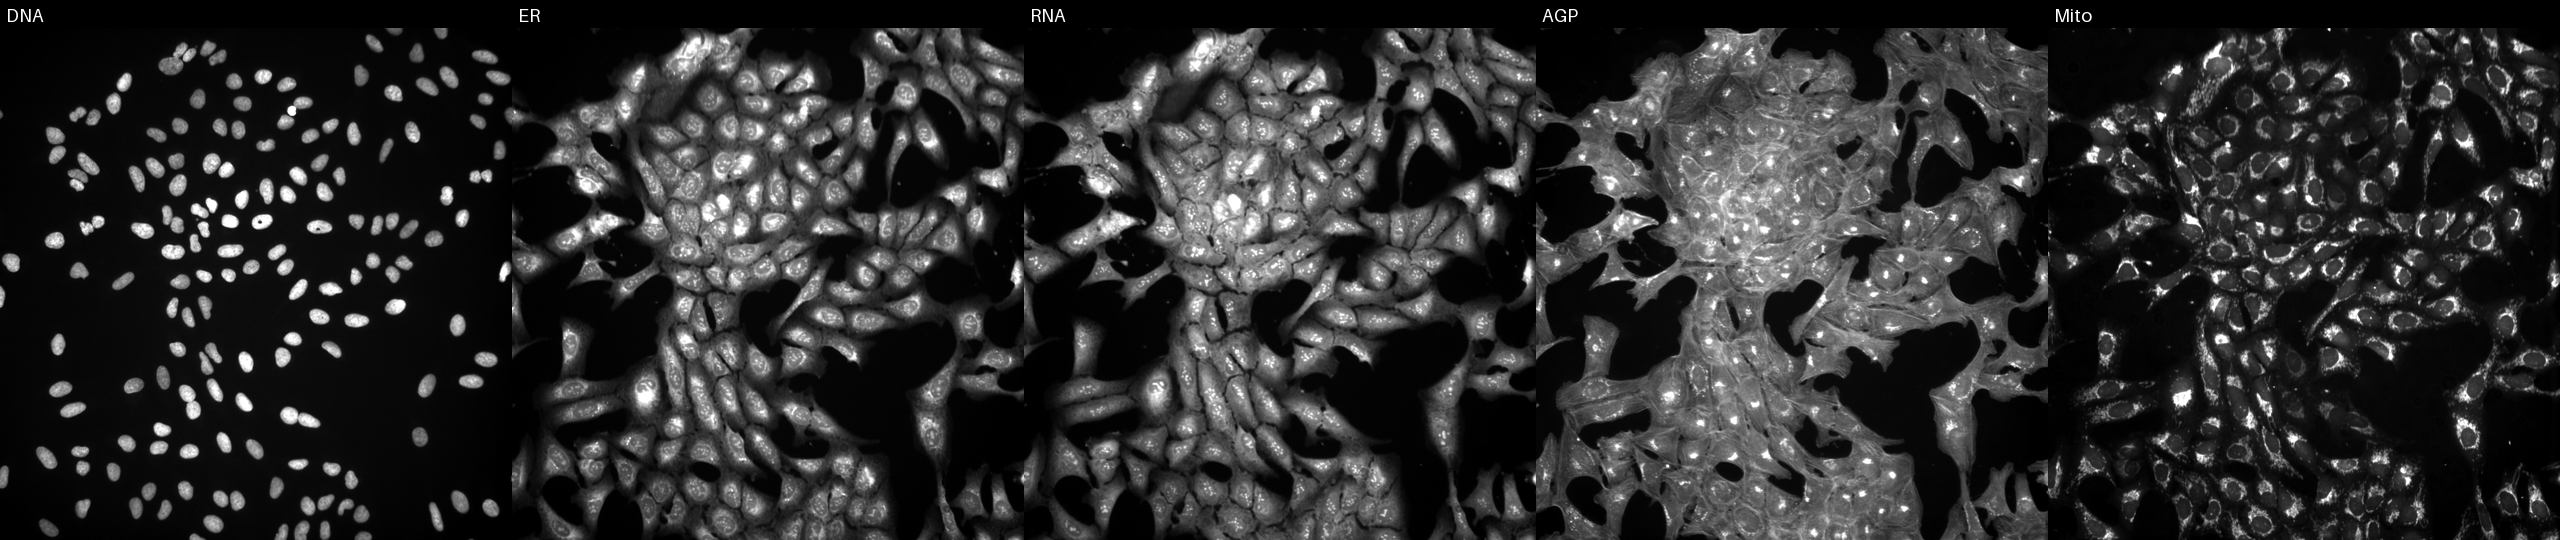
High-content fluorescence microscopy (Cell Painting). Cell line: U2OS. Perturbation: perturbed with a small-molecule compound (InChIKey RZOHDSYFQCBCAY-UHFFFAOYSA-N) (JUMP id JCP2022_081746). Panels show, left to right, DNA, ER, RNA, AGP, and Mito.